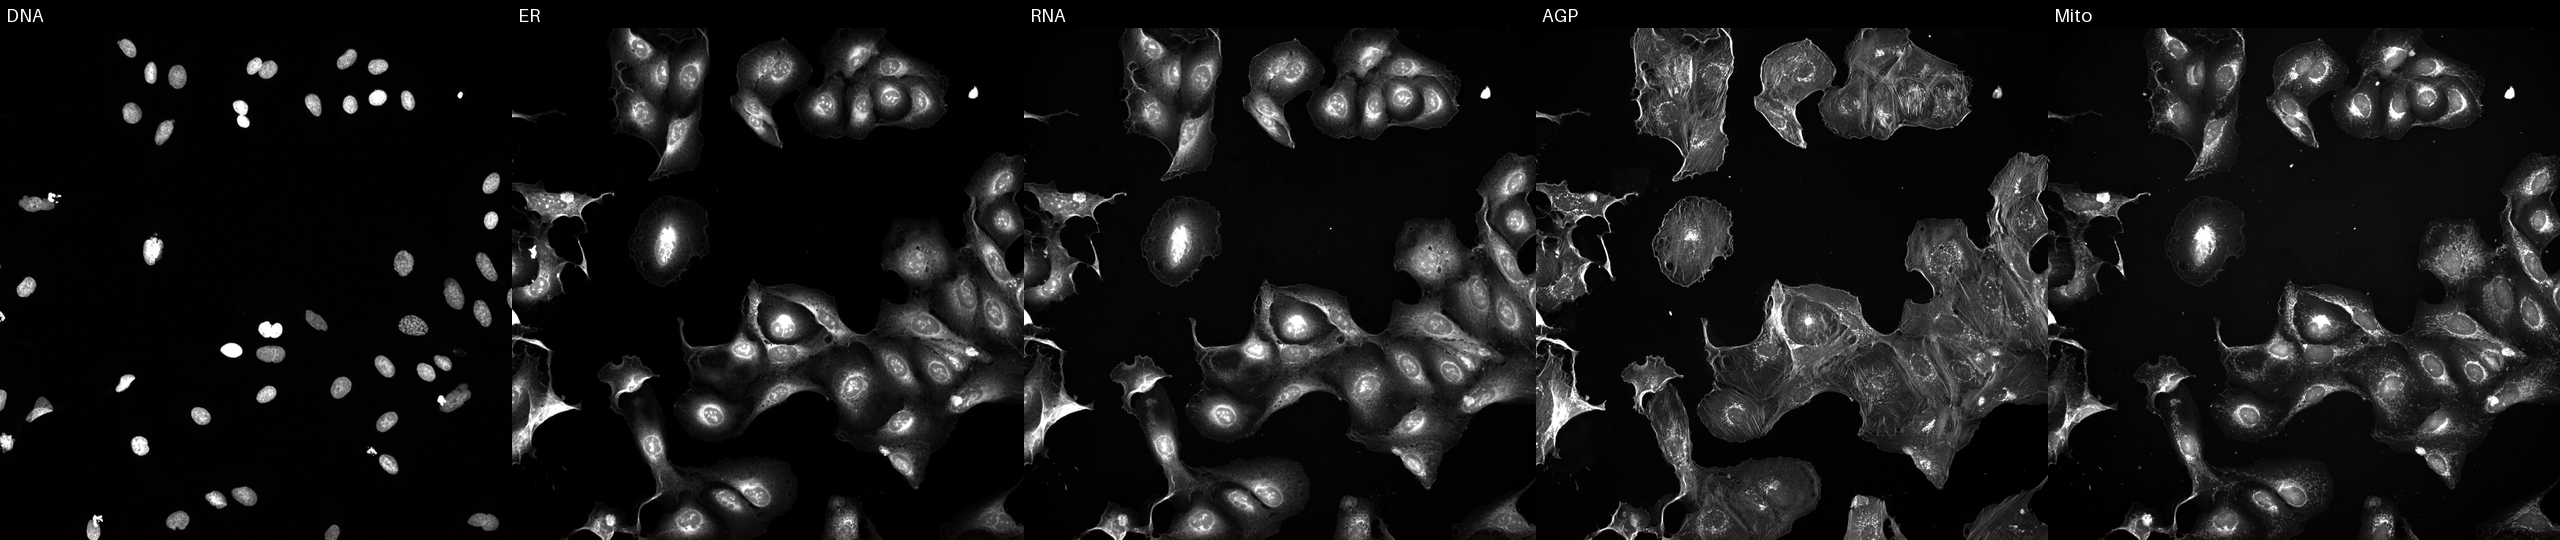
The five panels, left to right, show DNA (nuclei); ER (endoplasmic reticulum); RNA (nucleoli and cytoplasmic RNA); AGP (actin cytoskeleton, Golgi, and plasma membrane); Mito (mitochondria). U2OS osteosarcoma cells perturbed with a small-molecule compound (InChIKey GQXSULRYFDAMOO-UHFFFAOYSA-N). Cell Painting assay, JUMP-CP dataset.